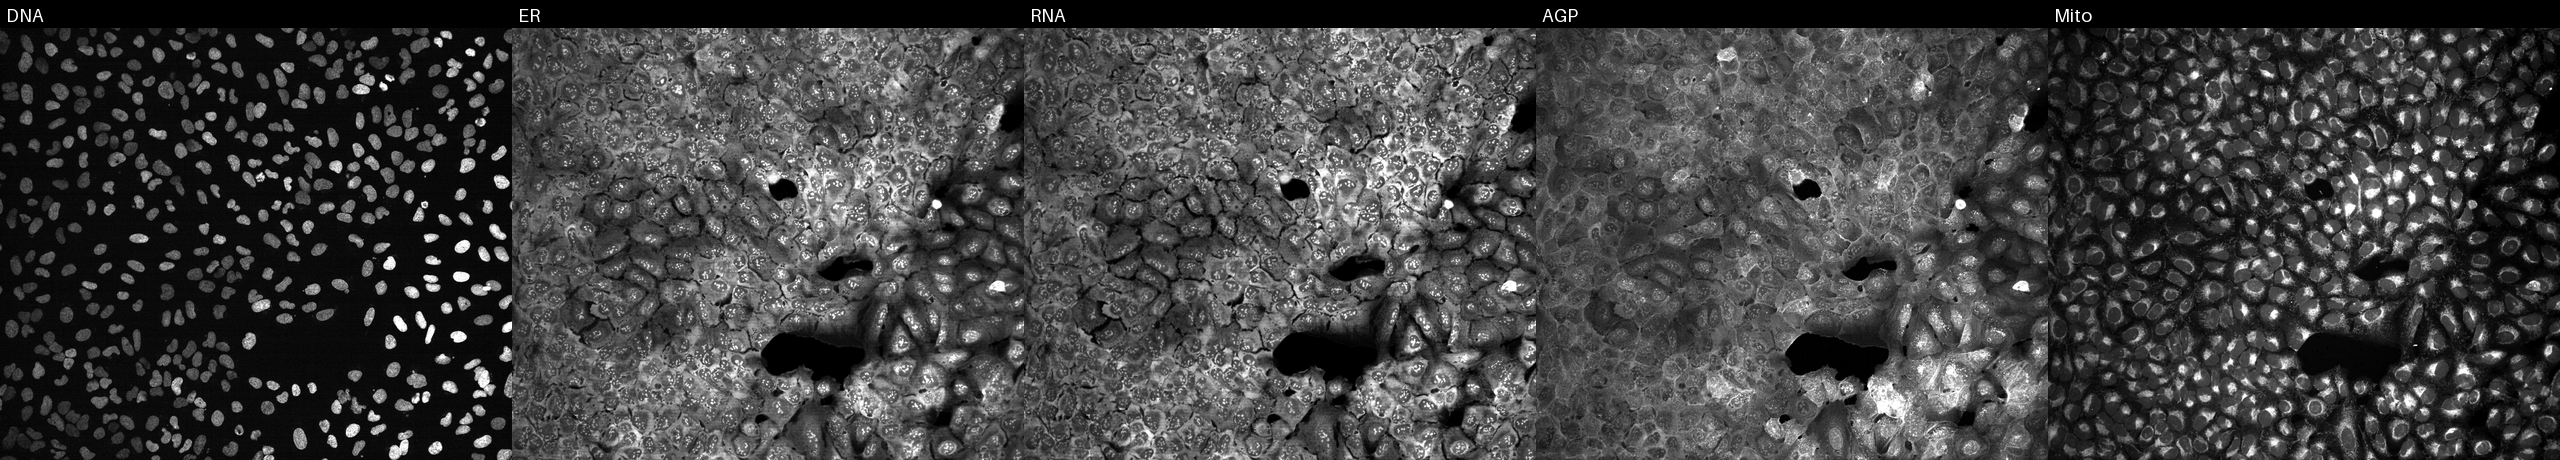
The five panels, left to right, show DNA (nuclei); ER (endoplasmic reticulum); RNA (nucleoli and cytoplasmic RNA); AGP (actin cytoskeleton, Golgi, and plasma membrane); Mito (mitochondria). U2OS osteosarcoma cells with EIF4ENIF1 knocked out by CRISPR. Cell Painting assay, JUMP-CP dataset.